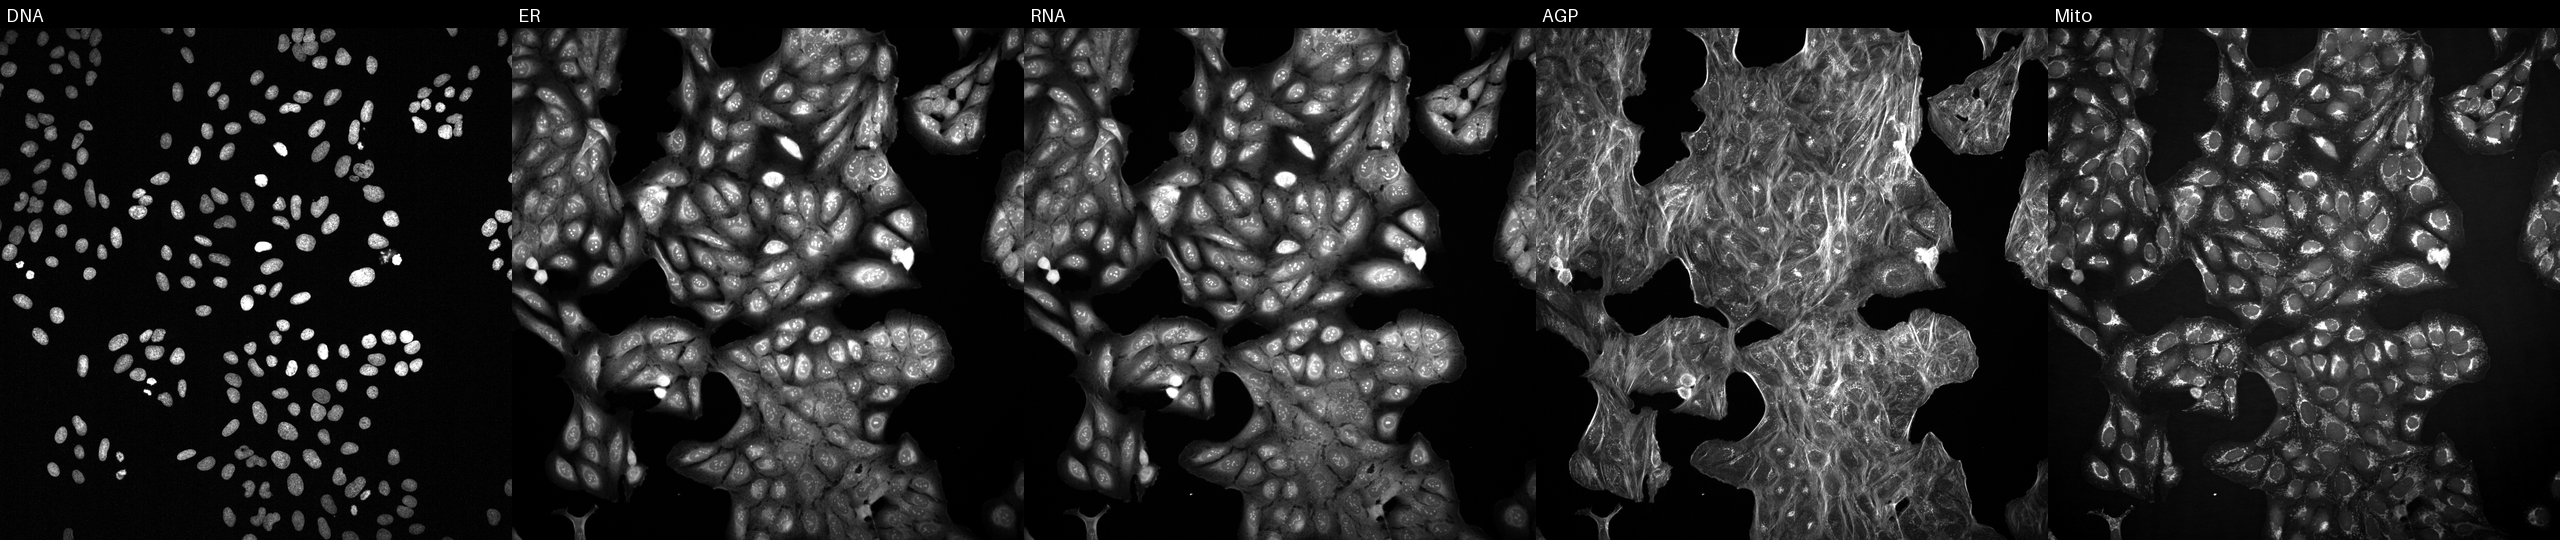
Five-channel Cell Painting image of U2OS cells with an unidentified perturbation (not annotated in JUMP metadata). Channels (left→right): Hoechst 33342, concanavalin A, SYTO 14, phalloidin and WGA, MitoTracker.